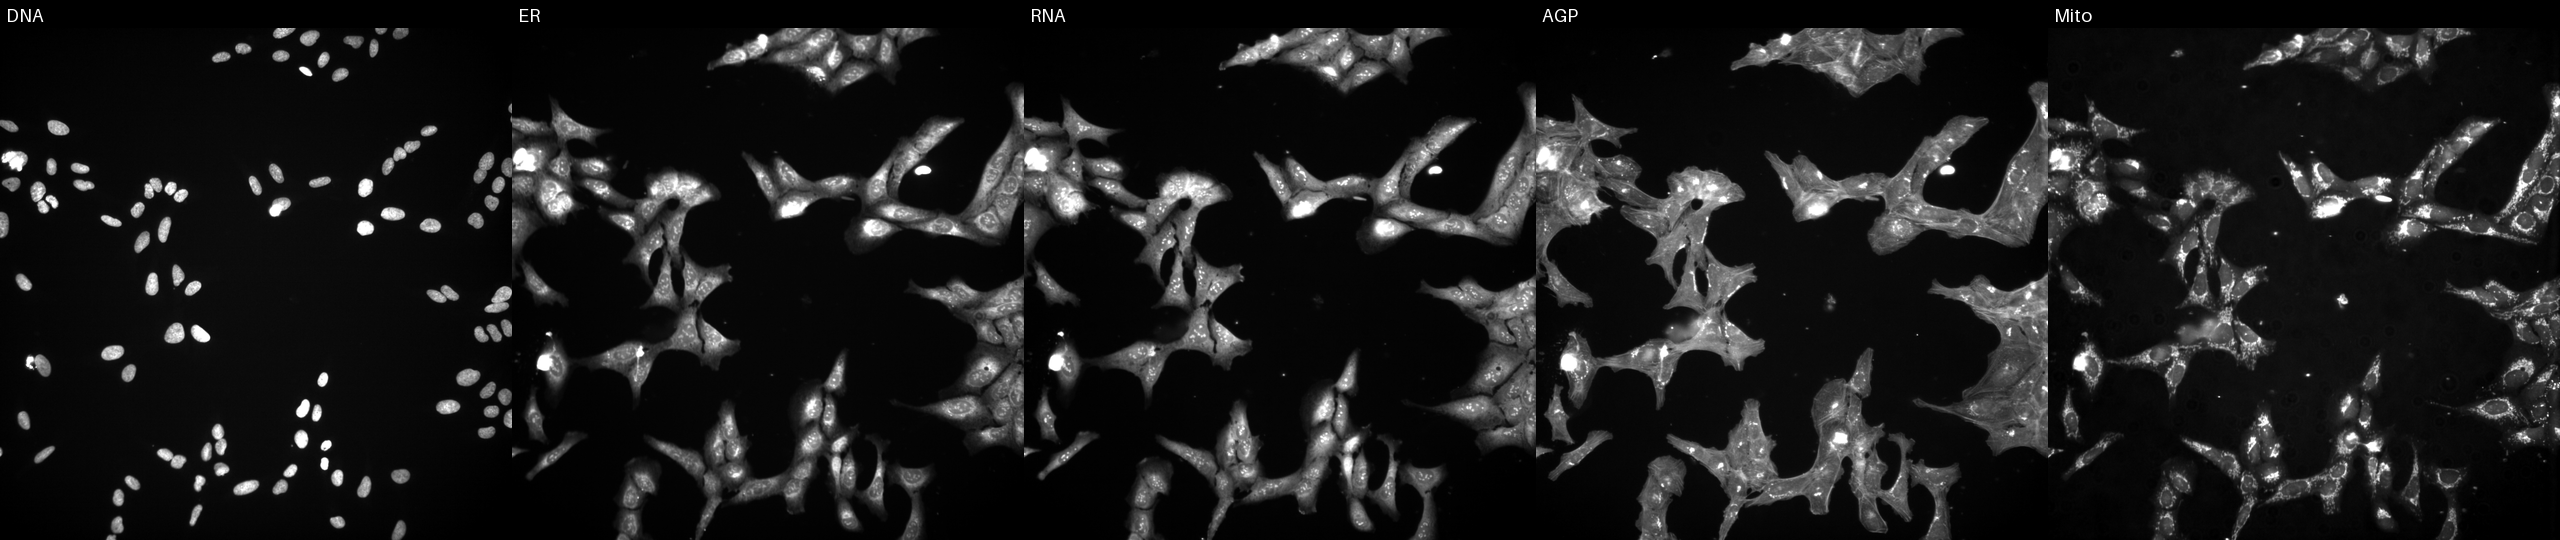
The five panels, left to right, show DNA, ER, RNA, AGP, and Mito. U2OS osteosarcoma cells exposed to a small-molecule compound (InChIKey XFILPEOLDIKJHX-UHFFFAOYSA-N) [SMILES: CNC(=O)C(Cc1ccccc1)NC(=O)C(CC(C)C)C(CSc1cccs1)C(O)=NO] (JUMP id JCP2022_103291). Cell Painting assay, JUMP-CP dataset.